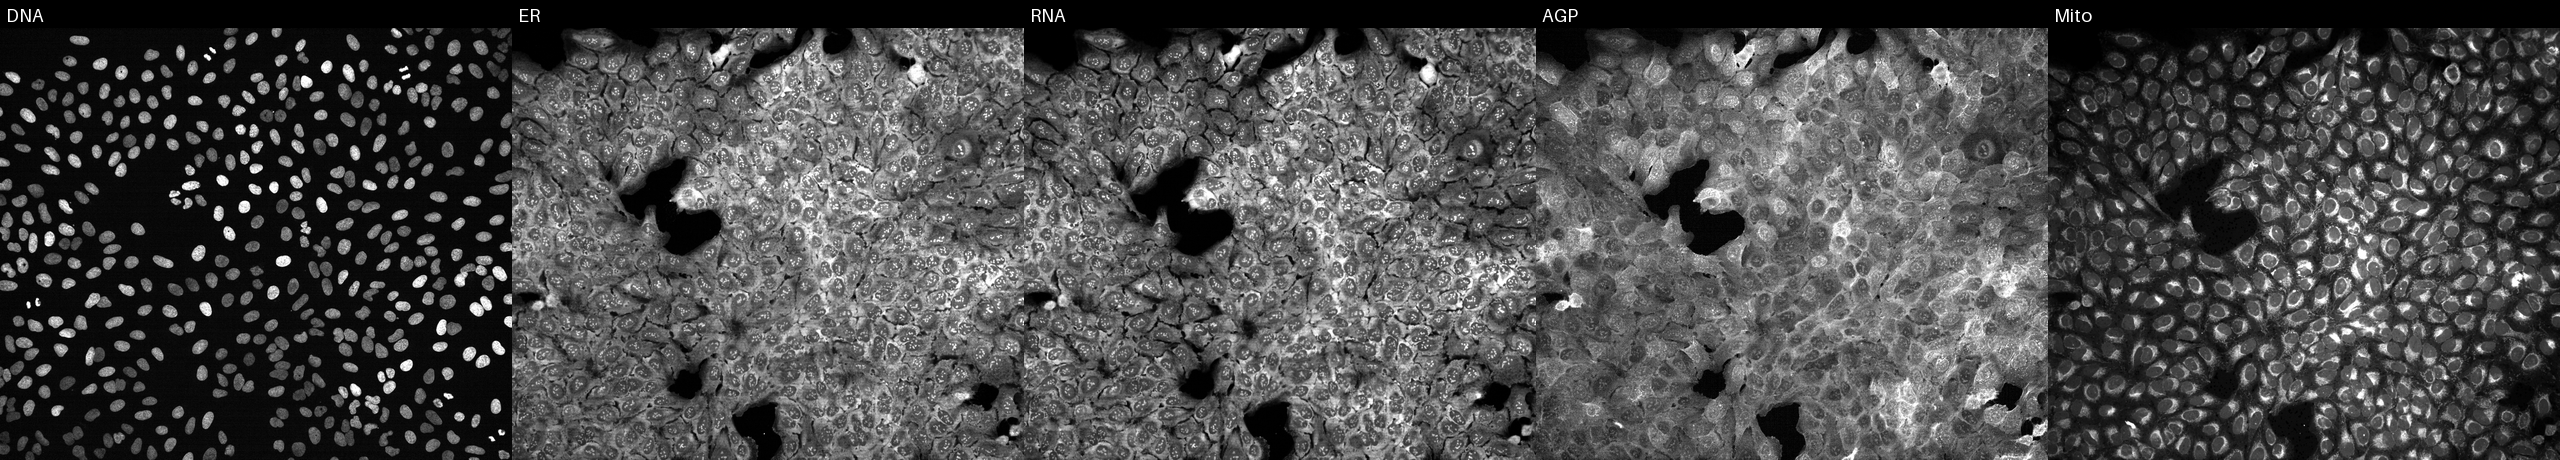
JUMP Cell Painting — CRISPR plate. U2OS cells exposed to DMSO alone as a negative control. From left to right: Hoechst 33342, concanavalin A, SYTO 14, phalloidin and WGA, MitoTracker. Source 13, plate CP-CC9-R2-01, well L02.